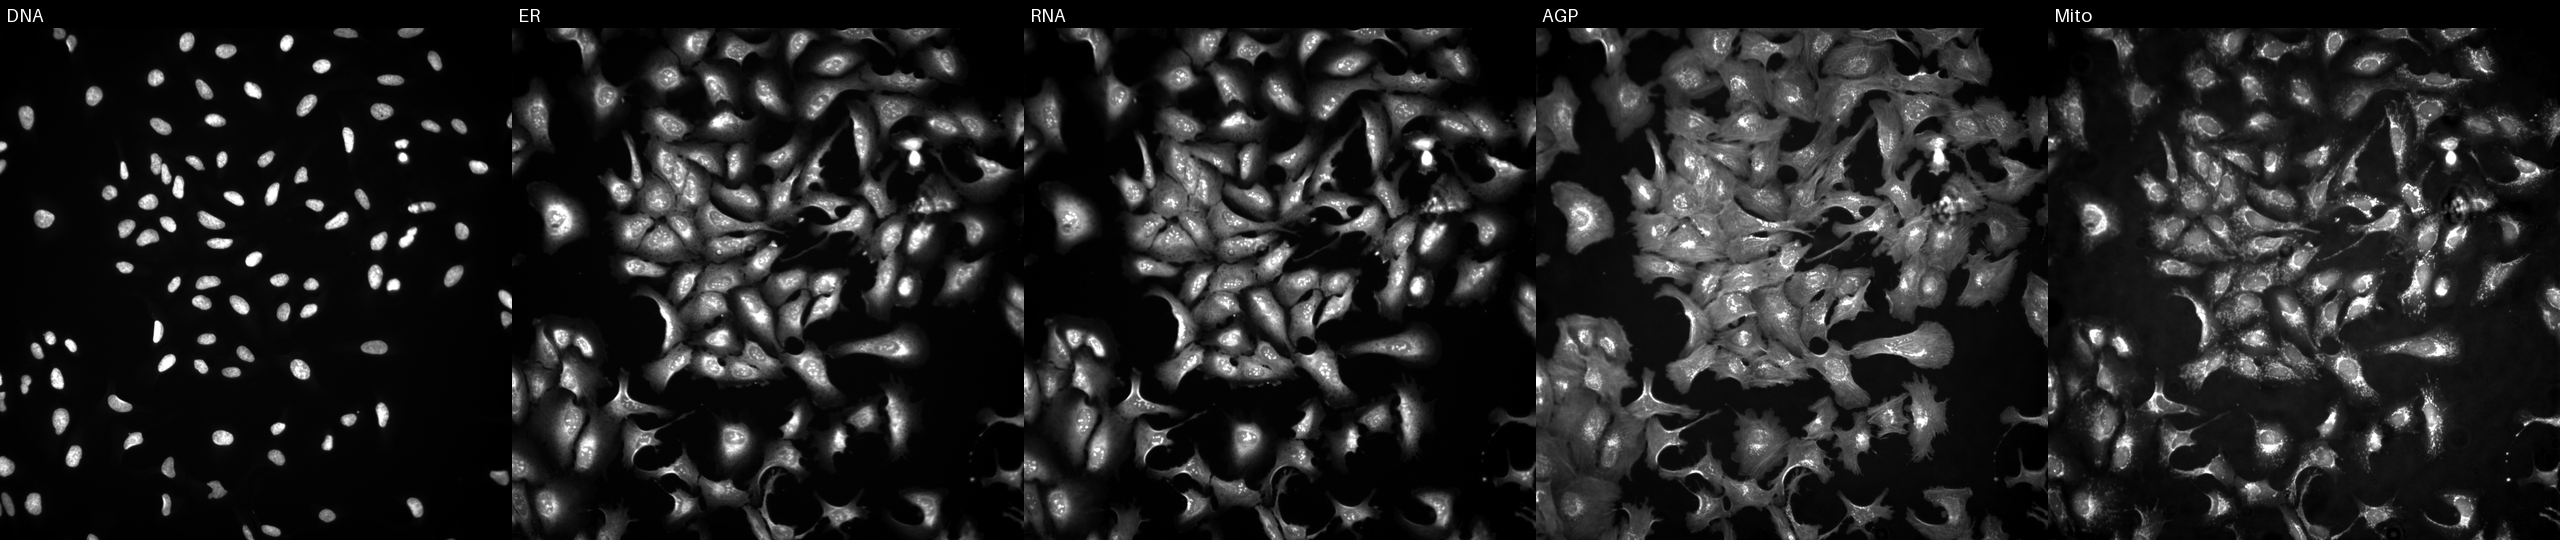
This image strip shows the five Cell Painting channels for a single field of U2OS cells overexpressing EPHB2 via ORF transduction. The five panels, left to right, show Hoechst 33342, concanavalin A, SYTO 14, phalloidin and WGA, MitoTracker. Source 4, plate BR00123945, well N20.